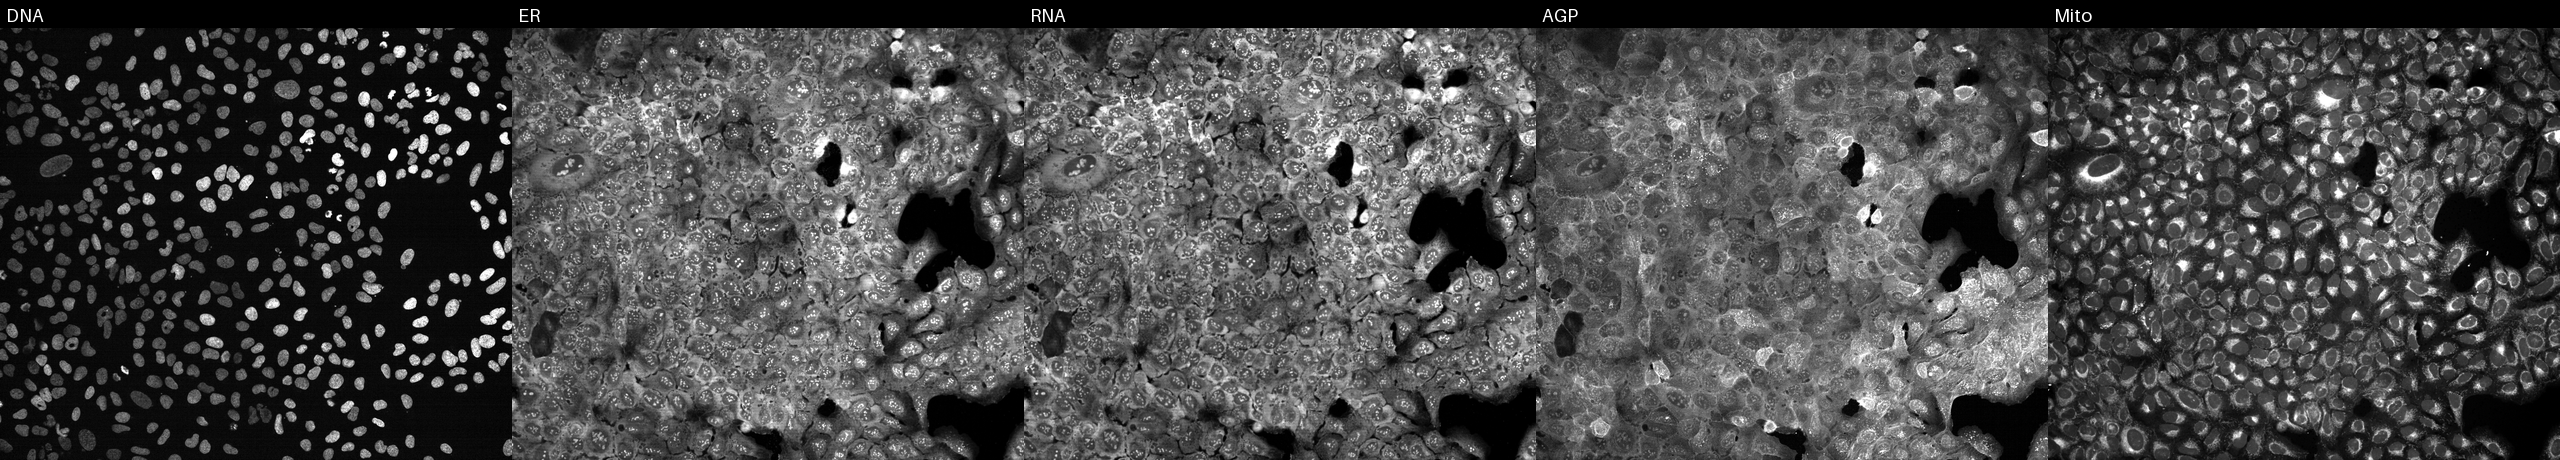
Five-channel Cell Painting image of U2OS cells with SHB knocked out by CRISPR. Panels show, left to right, DNA, ER, RNA, AGP, and Mito. Source 13, plate CP-CC9-R4-04, well J06.